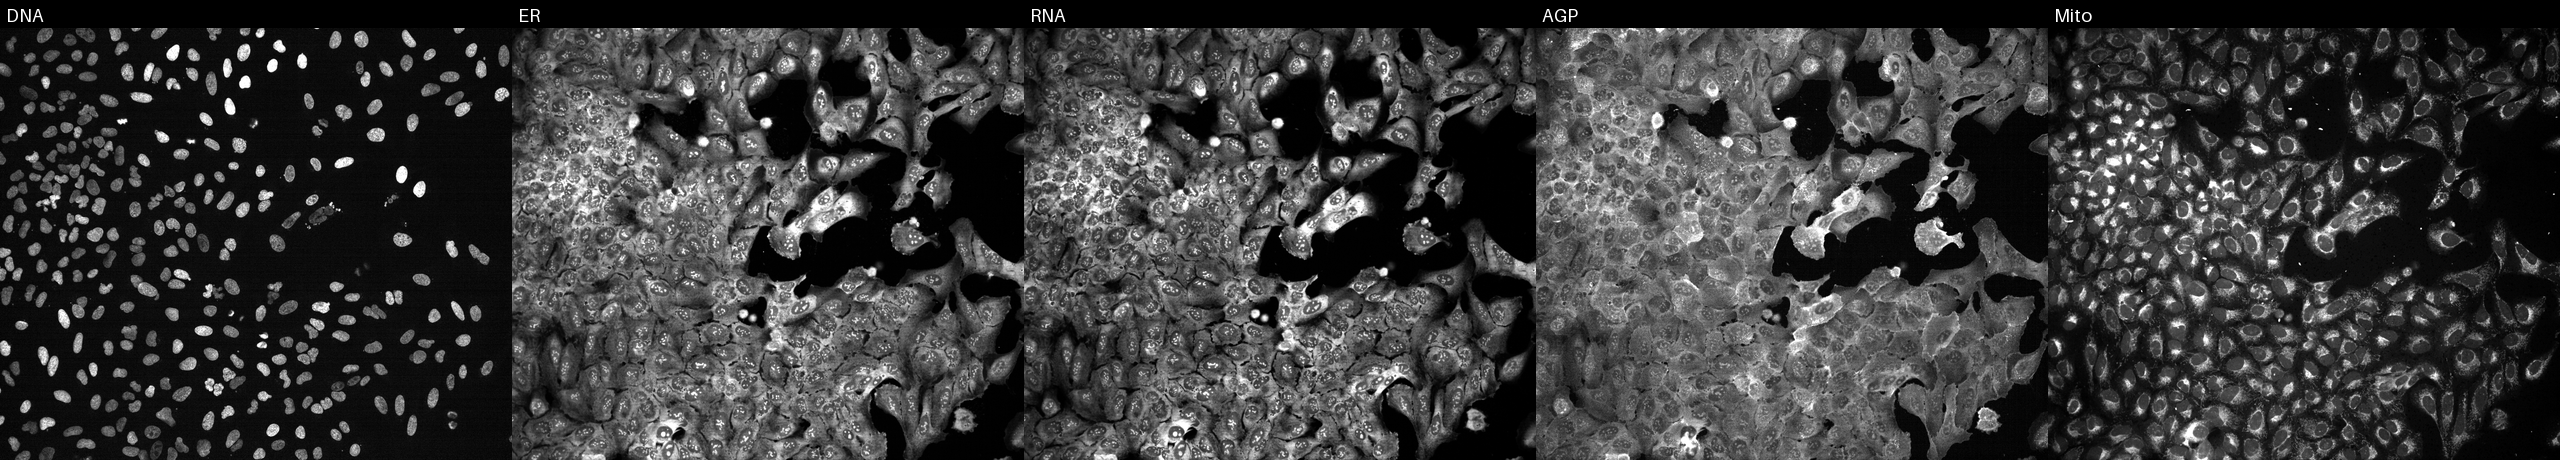
Five-channel Cell Painting image of U2OS cells following CRISPR knockout of KRT8 (JUMP id JCP2022_803756). Panels show, left to right, DNA (nuclei); ER (endoplasmic reticulum); RNA (nucleoli and cytoplasmic RNA); AGP (actin cytoskeleton, Golgi, and plasma membrane); Mito (mitochondria).